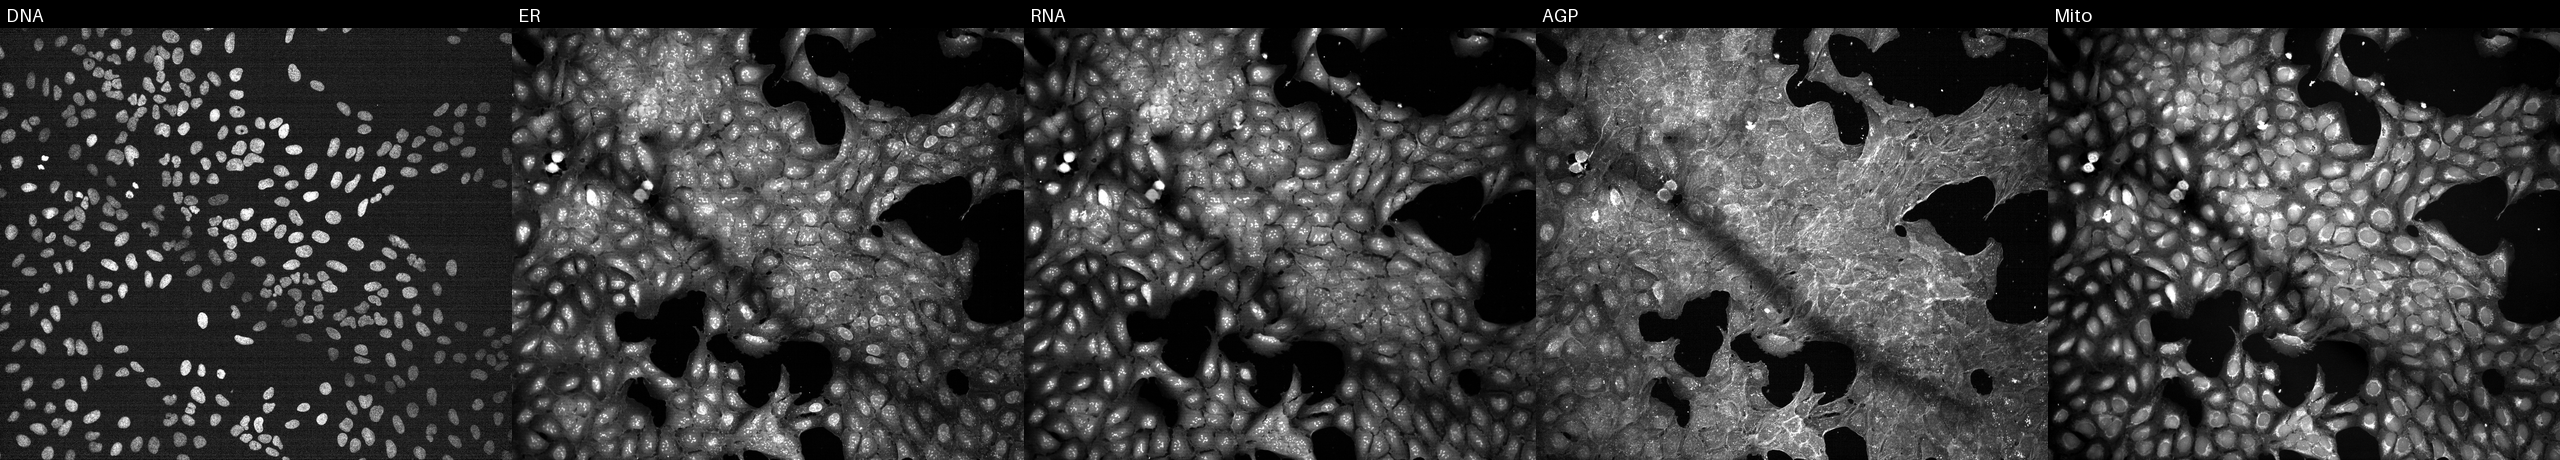
JUMP Cell Painting — TARGET2 plate. U2OS cells treated with a small-molecule compound (InChIKey ZYGHJZDHTFUPRJ-UHFFFAOYSA-N) (JUMP id JCP2022_116437). Panels show, left to right, DNA (nuclei); ER (endoplasmic reticulum); RNA (nucleoli and cytoplasmic RNA); AGP (actin cytoskeleton, Golgi, and plasma membrane); Mito (mitochondria).